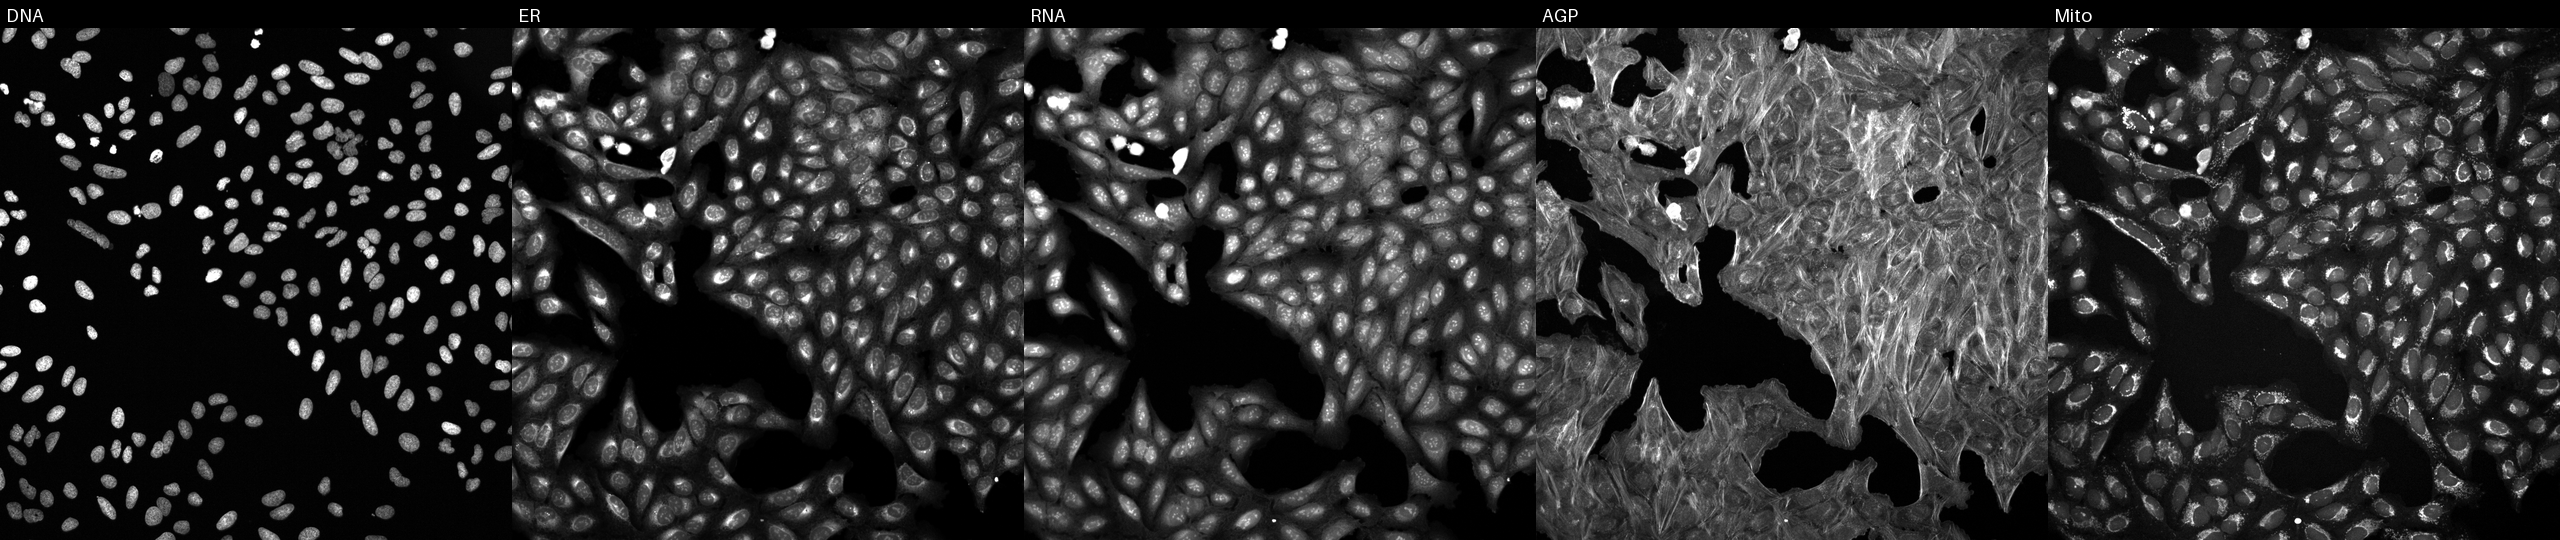
Five-channel Cell Painting image of U2OS cells treated with DMSO vehicle only (negative control) (JUMP id JCP2022_033924). From left to right: DNA, ER, RNA, AGP, and Mito.